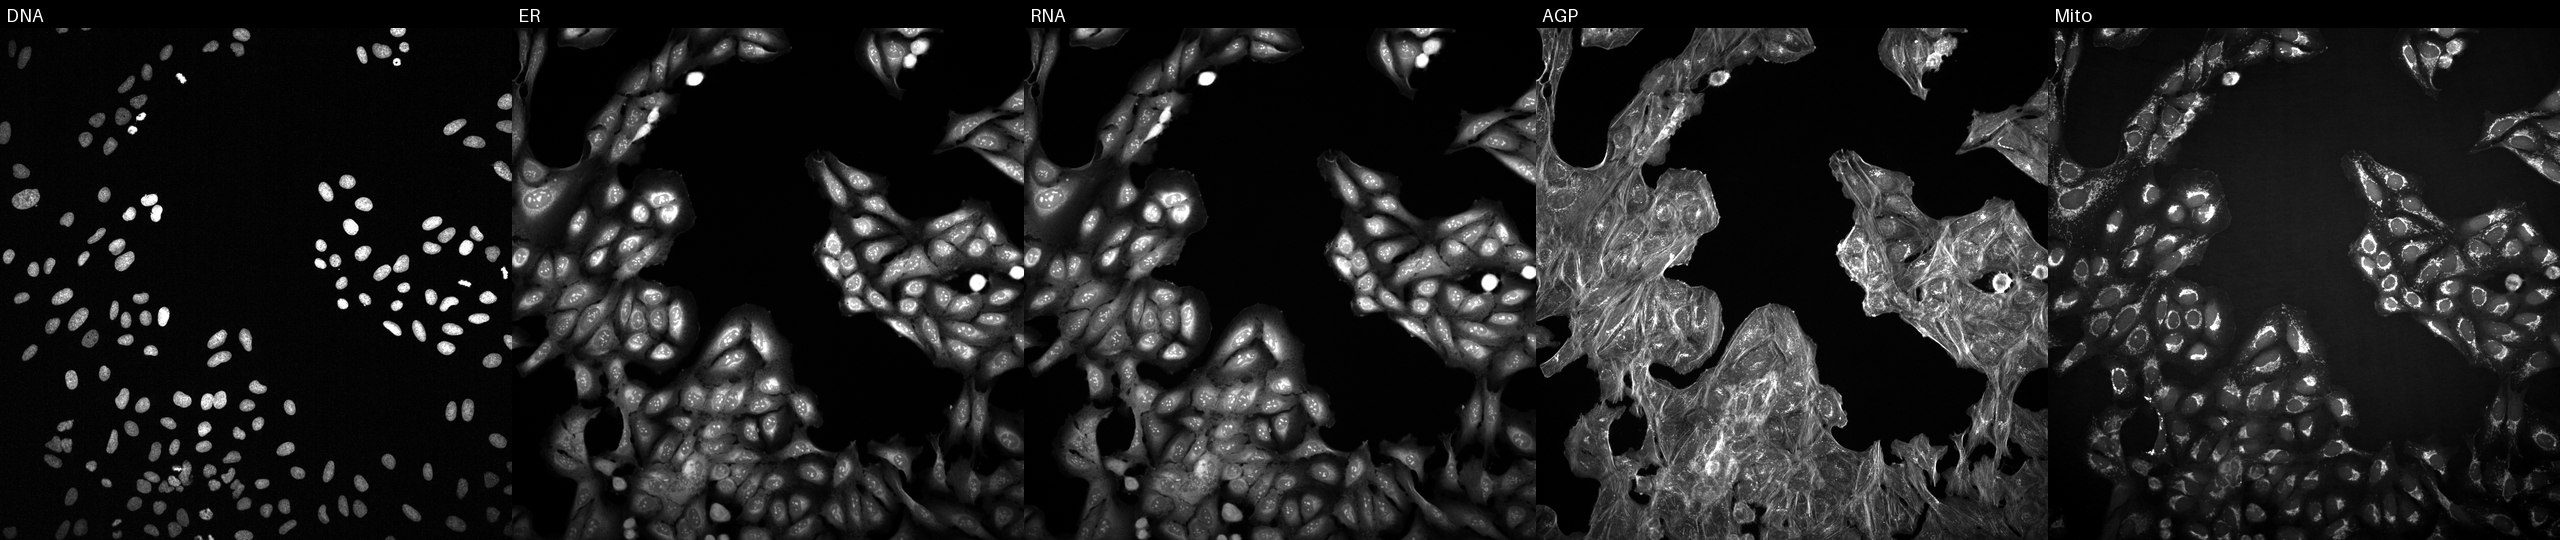
U2OS cells, Cell Painting assay, perturbed with a small-molecule compound (InChIKey UWNWVDKZSQHTQD-UHFFFAOYSA-N) (JUMP id JCP2022_092032). The five panels, left to right, show DNA (nuclei); ER (endoplasmic reticulum); RNA (nucleoli and cytoplasmic RNA); AGP (actin cytoskeleton, Golgi, and plasma membrane); Mito (mitochondria). Each panel is percentile-stretched 16-bit fluorescence.